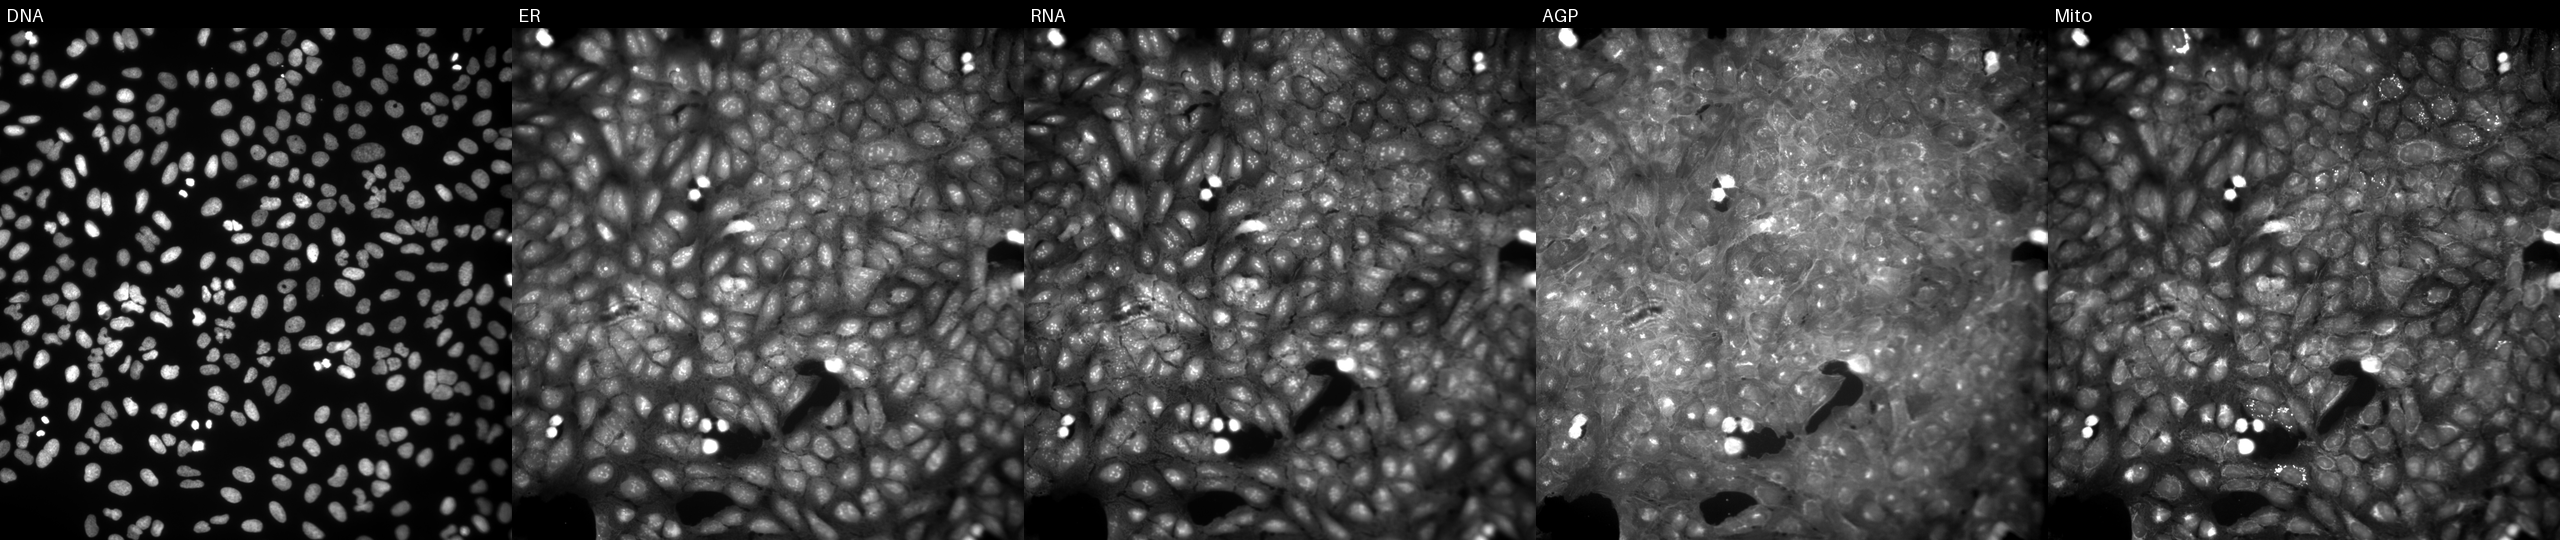
U2OS cells, Cell Painting assay, exposed to a small-molecule compound (JUMP id JCP2022_089340). Channels (left→right): DNA (nuclei); ER (endoplasmic reticulum); RNA (nucleoli and cytoplasmic RNA); AGP (actin cytoskeleton, Golgi, and plasma membrane); Mito (mitochondria). Each panel is percentile-stretched 16-bit fluorescence.